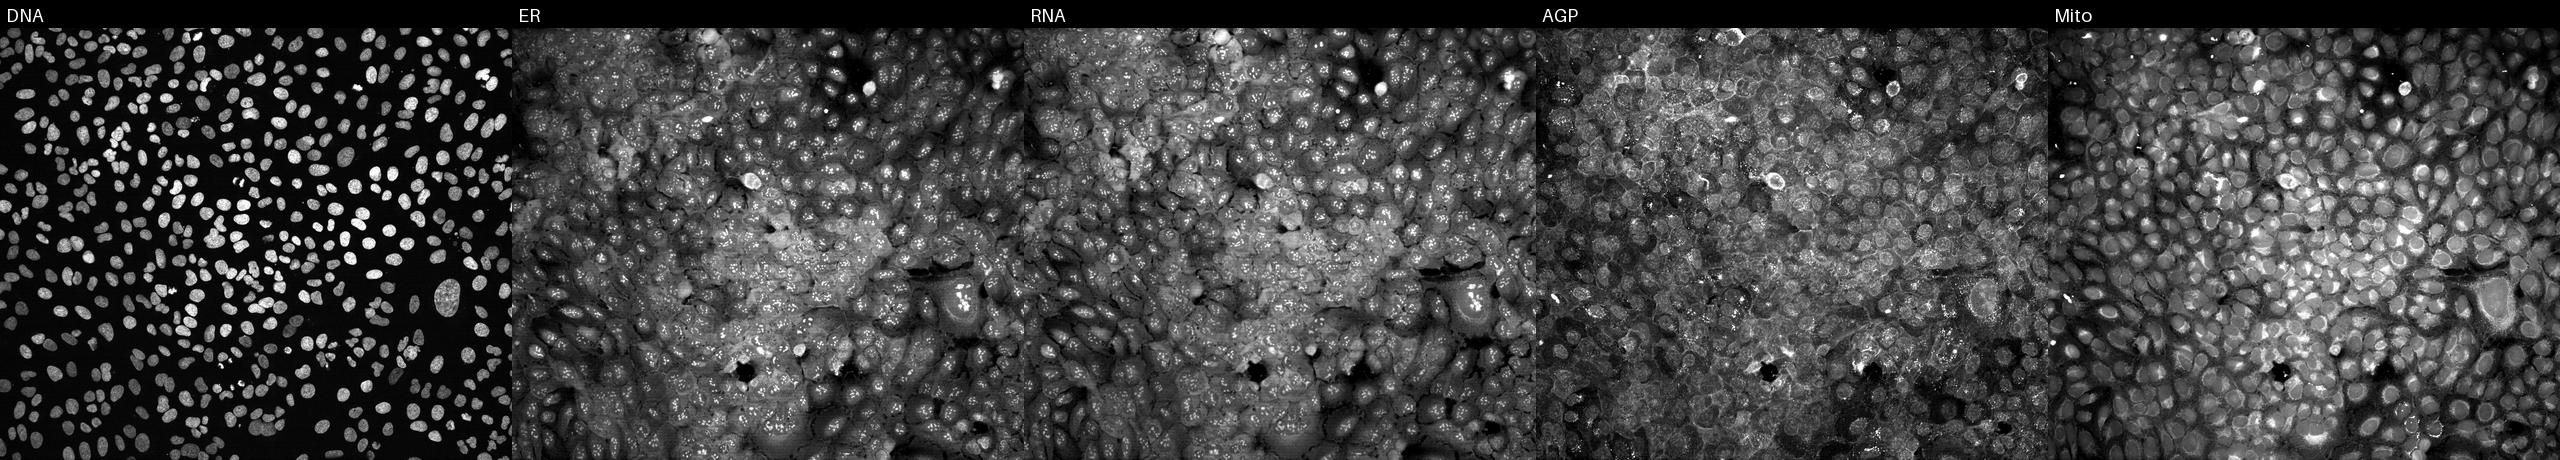
This image strip shows the five Cell Painting channels for a single field of U2OS cells CRISPR-edited to disrupt FASN. Panels show, left to right, DNA, ER, RNA, AGP, and Mito. Source 13, plate CP-CC9-R1-01, well P20.